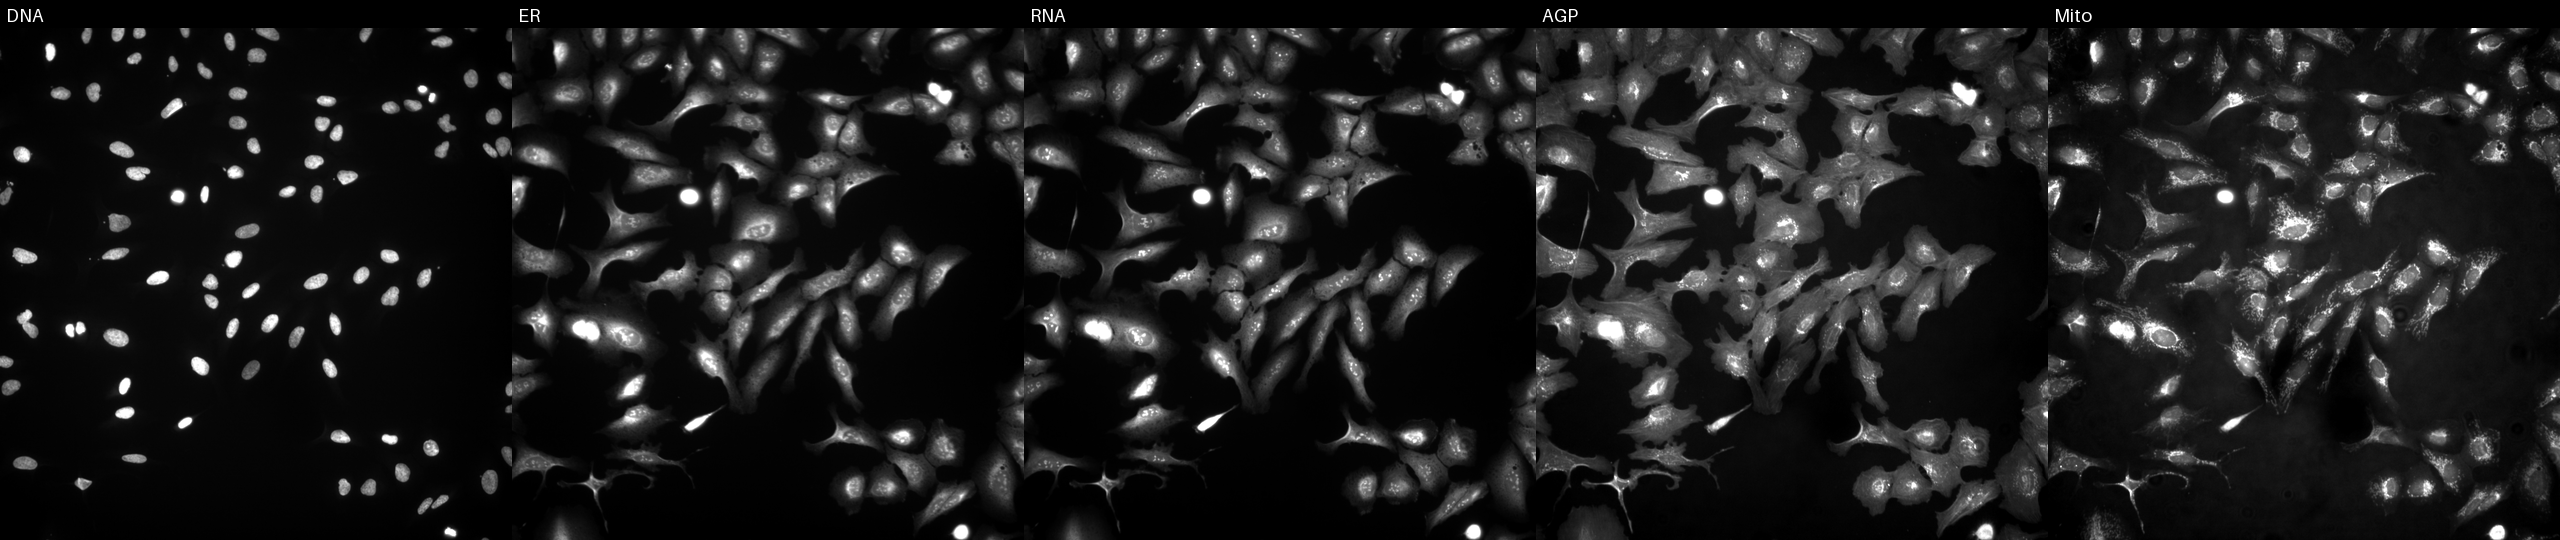
The five panels, left to right, show DNA (nuclei); ER (endoplasmic reticulum); RNA (nucleoli and cytoplasmic RNA); AGP (actin cytoskeleton, Golgi, and plasma membrane); Mito (mitochondria). U2OS osteosarcoma cells transduced with an ORF construct for DEFB125 (JUMP id JCP2022_909216). Cell Painting assay, JUMP-CP dataset. Source 4, plate BR00124790, well C08.